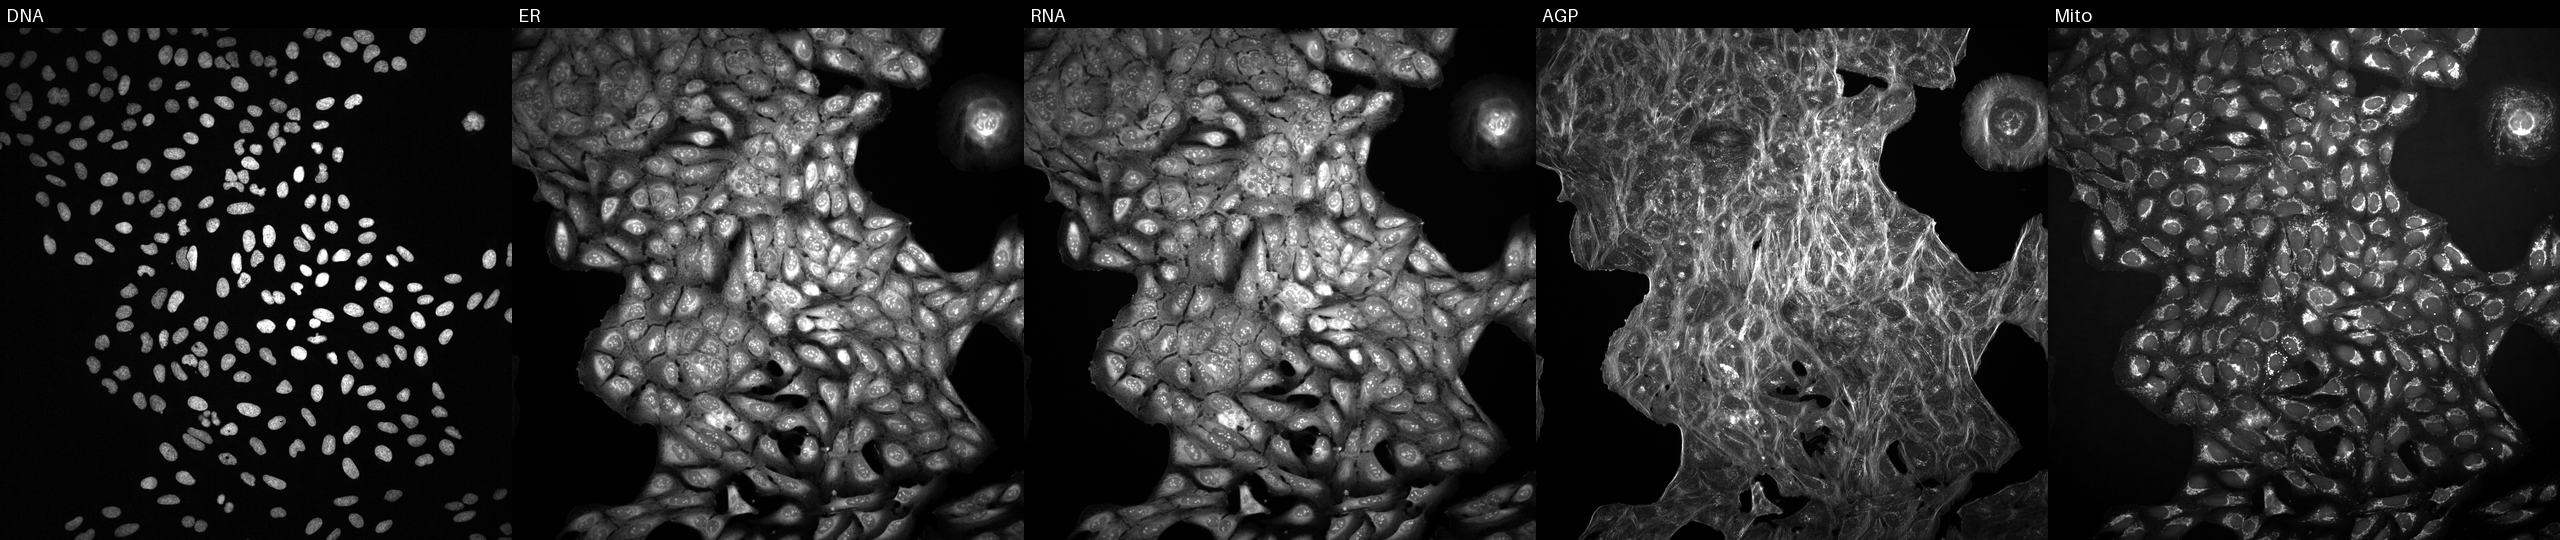
The five panels, left to right, show DNA (nuclei); ER (endoplasmic reticulum); RNA (nucleoli and cytoplasmic RNA); AGP (actin cytoskeleton, Golgi, and plasma membrane); Mito (mitochondria). U2OS osteosarcoma cells treated with a small-molecule compound (InChIKey XDFKWGIBQMHSOH-UHFFFAOYSA-N) (JUMP id JCP2022_102917). Cell Painting assay, JUMP-CP dataset. Source 2, plate 1053597936, well F08.